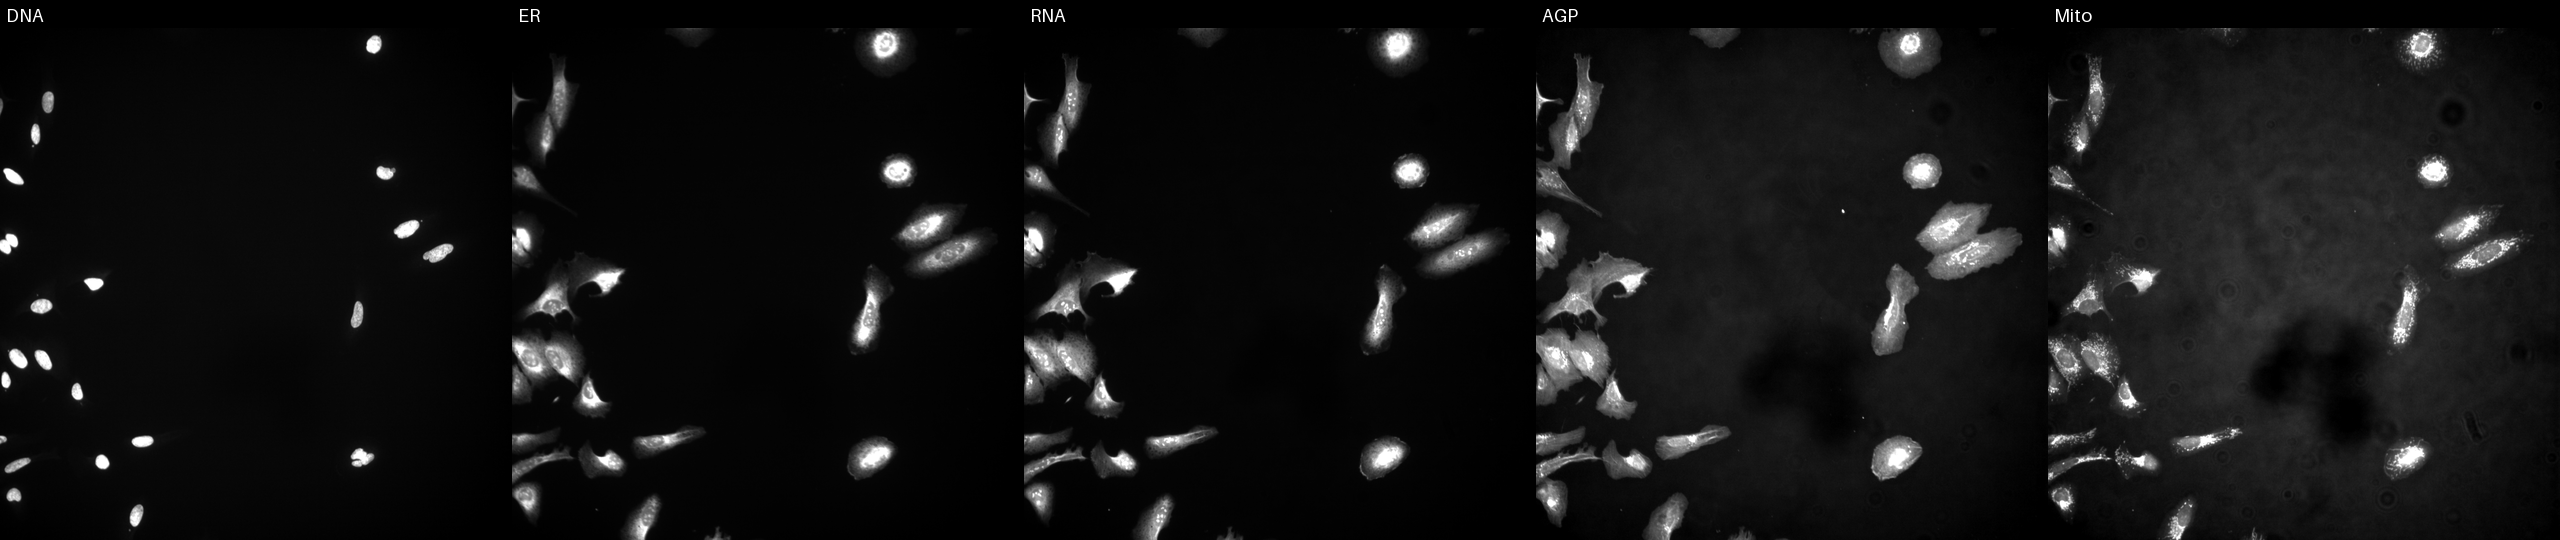
Panels show, left to right, DNA, ER, RNA, AGP, and Mito. U2OS osteosarcoma cells with MATN4 overexpressed (ORF) (JUMP id JCP2022_906821). Cell Painting assay, JUMP-CP dataset.